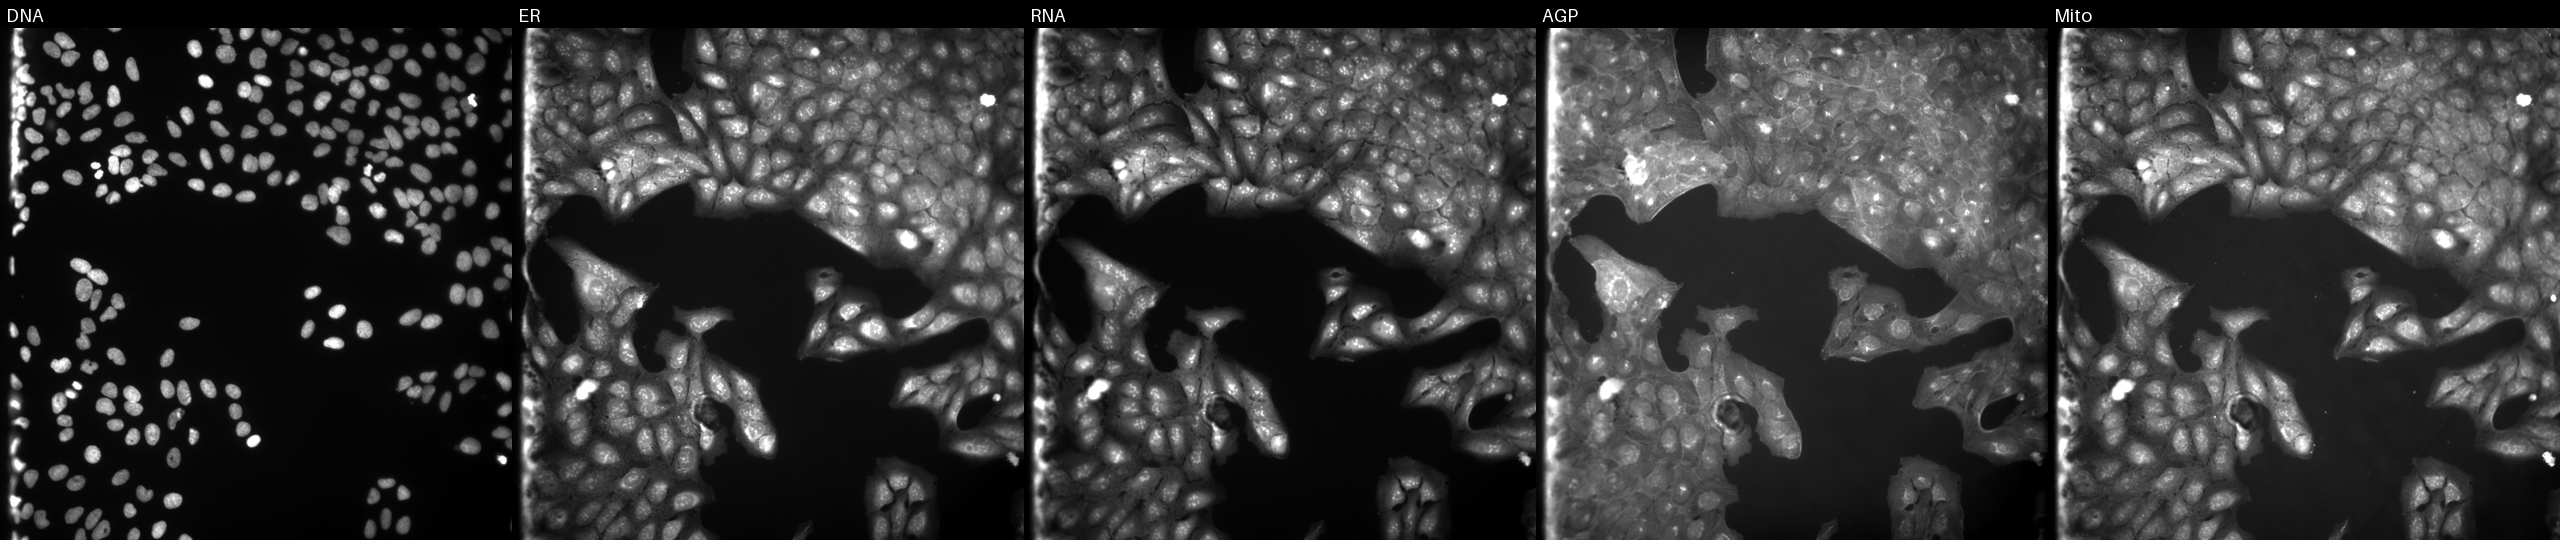
U2OS cells, Cell Painting assay, exposed to a small-molecule compound (JUMP id JCP2022_012680). From left to right: DNA, ER, RNA, AGP, and Mito. Each panel is percentile-stretched 16-bit fluorescence. Source 9, plate GR00003381, well L04.